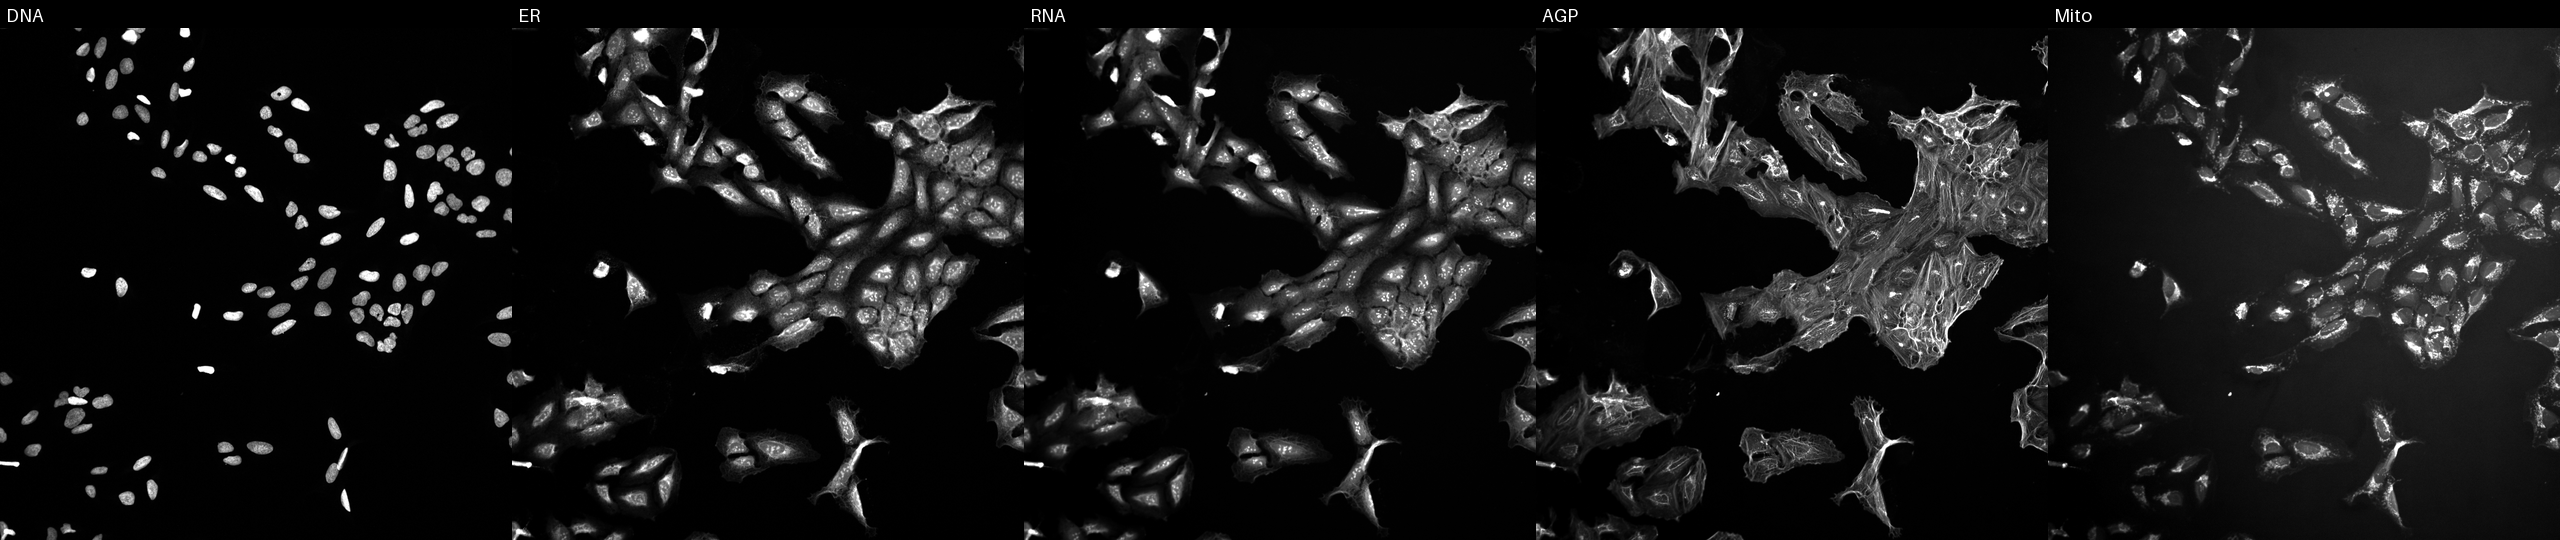
The five panels, left to right, show Hoechst 33342, concanavalin A, SYTO 14, phalloidin and WGA, MitoTracker. U2OS osteosarcoma cells treated with a small-molecule compound (InChIKey RONQPWQYDRPRGG-UHFFFAOYSA-N) (JUMP id JCP2022_079715). Cell Painting assay, JUMP-CP dataset. Source 10, plate Dest210726-160150, well H19.